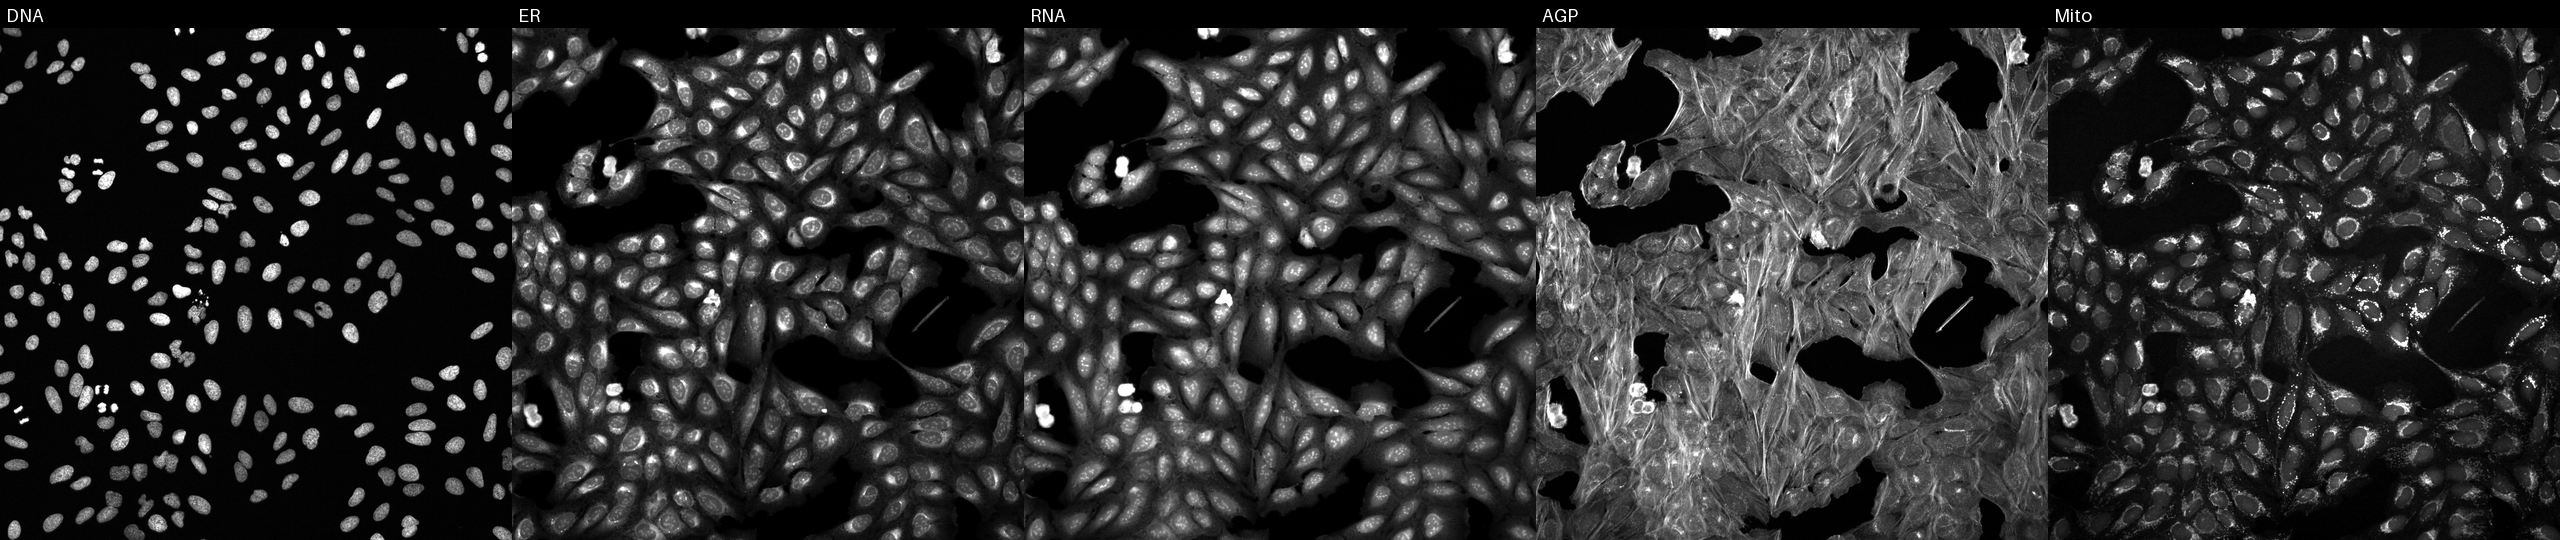
Five-channel Cell Painting image of U2OS cells treated with a small-molecule compound (InChIKey PIMZUZSSNYHVCU-UHFFFAOYSA-N). From left to right: DNA (nuclei); ER (endoplasmic reticulum); RNA (nucleoli and cytoplasmic RNA); AGP (actin cytoskeleton, Golgi, and plasma membrane); Mito (mitochondria). Source 6, plate 110000293081, well C05.